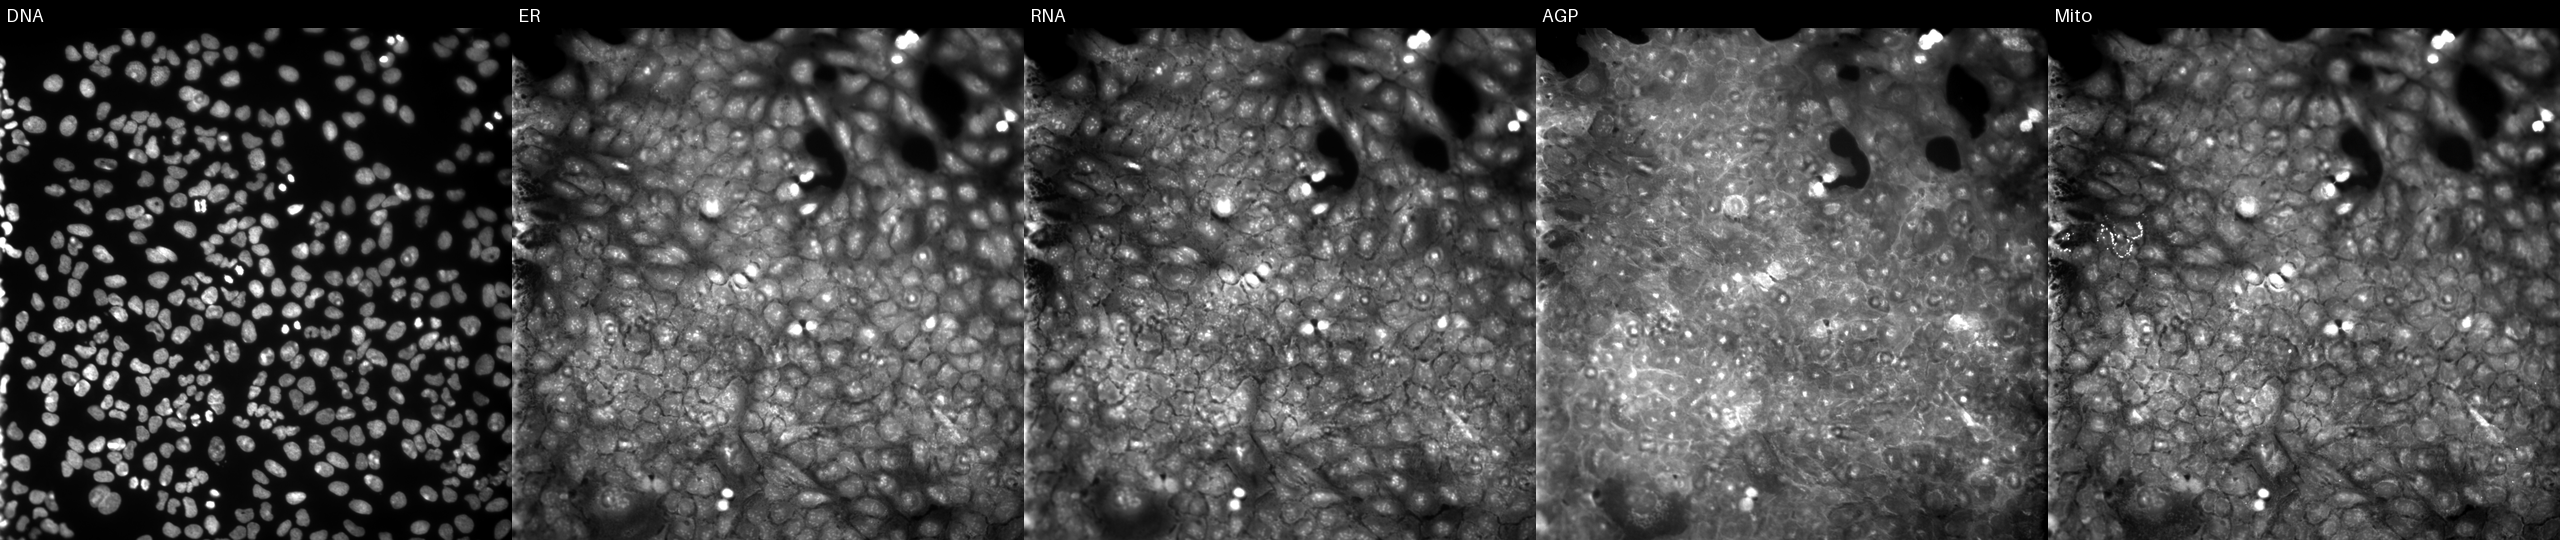
U2OS cells, Cell Painting assay, exposed to a small-molecule compound (InChIKey MDHNLGLIEPTWRY-UHFFFAOYSA-N). From left to right: Hoechst 33342, concanavalin A, SYTO 14, phalloidin and WGA, MitoTracker. Each panel is percentile-stretched 16-bit fluorescence.